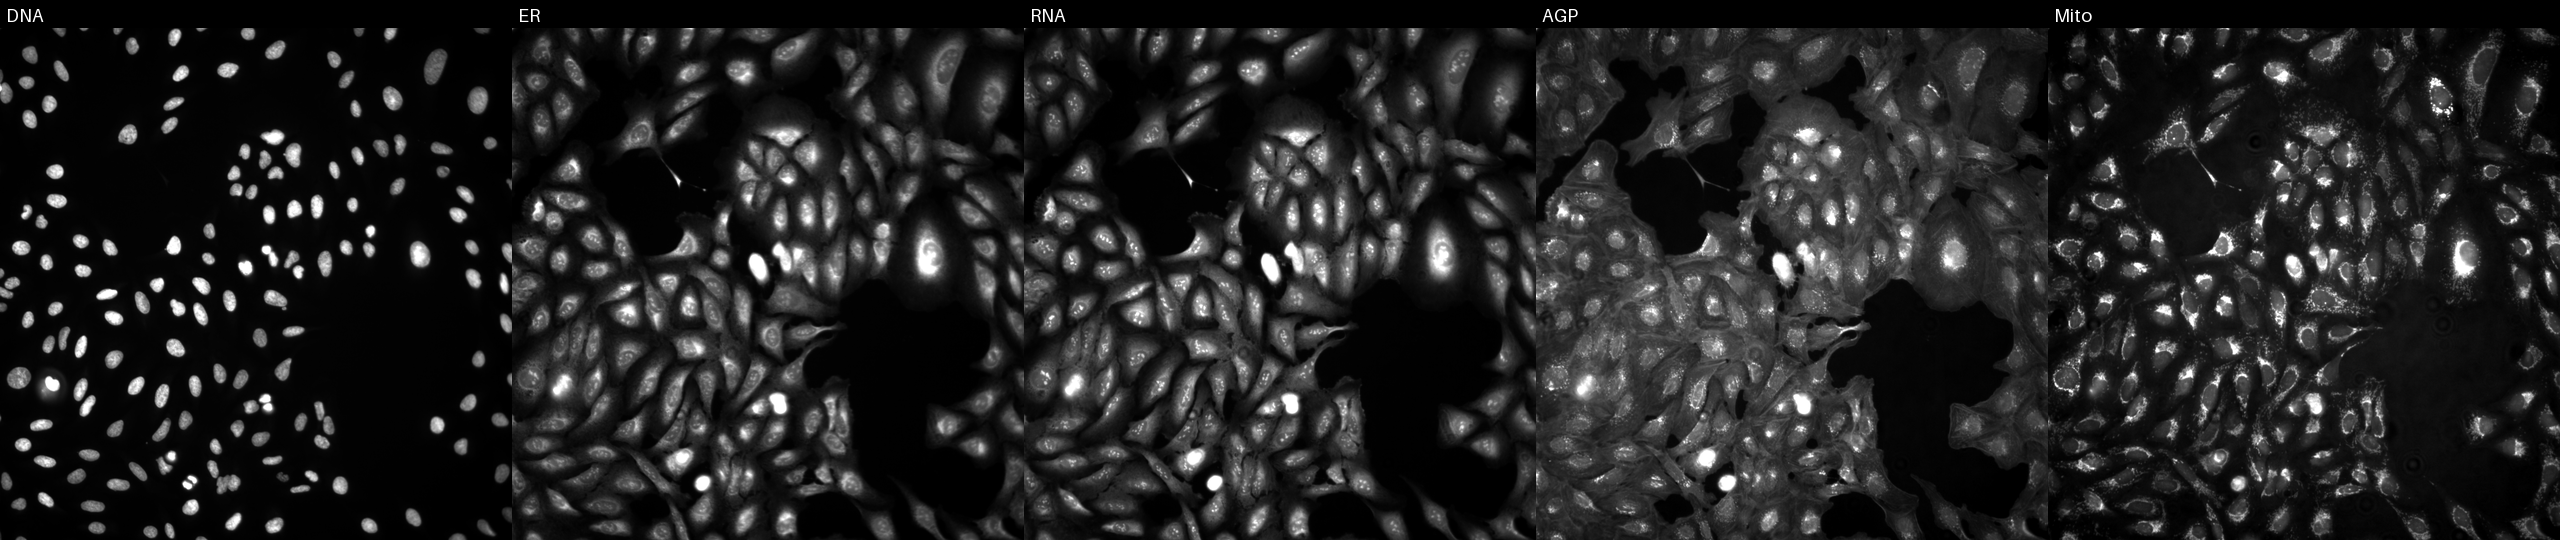
Five-channel Cell Painting image of U2OS cells untreated (empty-well control). Panels show, left to right, Hoechst 33342, concanavalin A, SYTO 14, phalloidin and WGA, MitoTracker.